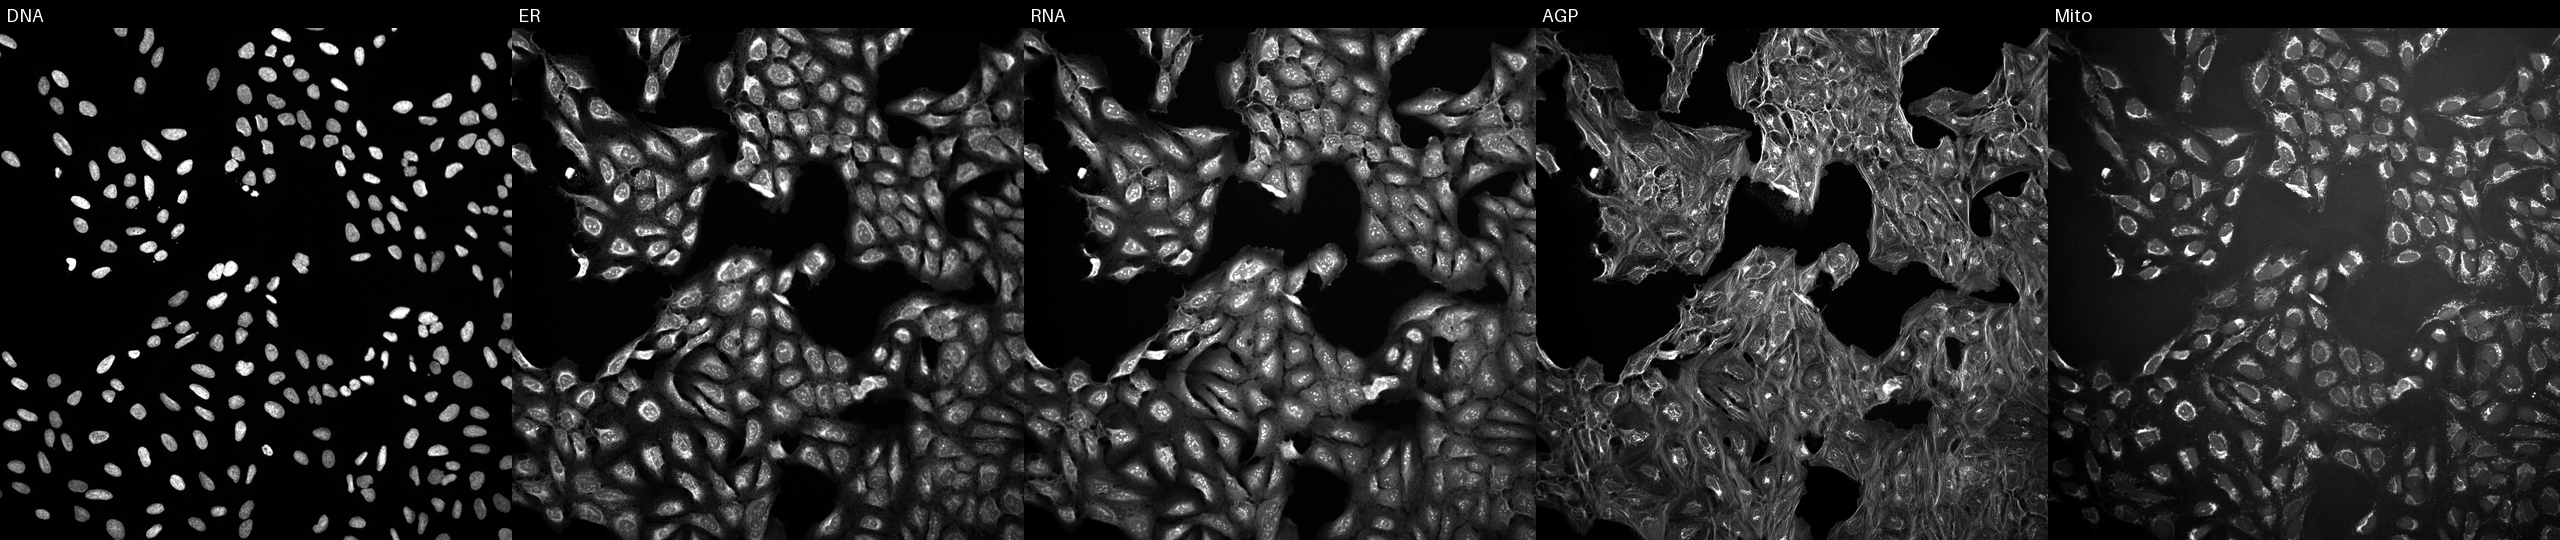
Five-channel Cell Painting image of U2OS cells treated with a small-molecule compound (JUMP id JCP2022_039773). The five panels, left to right, show DNA, ER, RNA, AGP, and Mito. Source 10, plate Dest210531-152324, well I14.